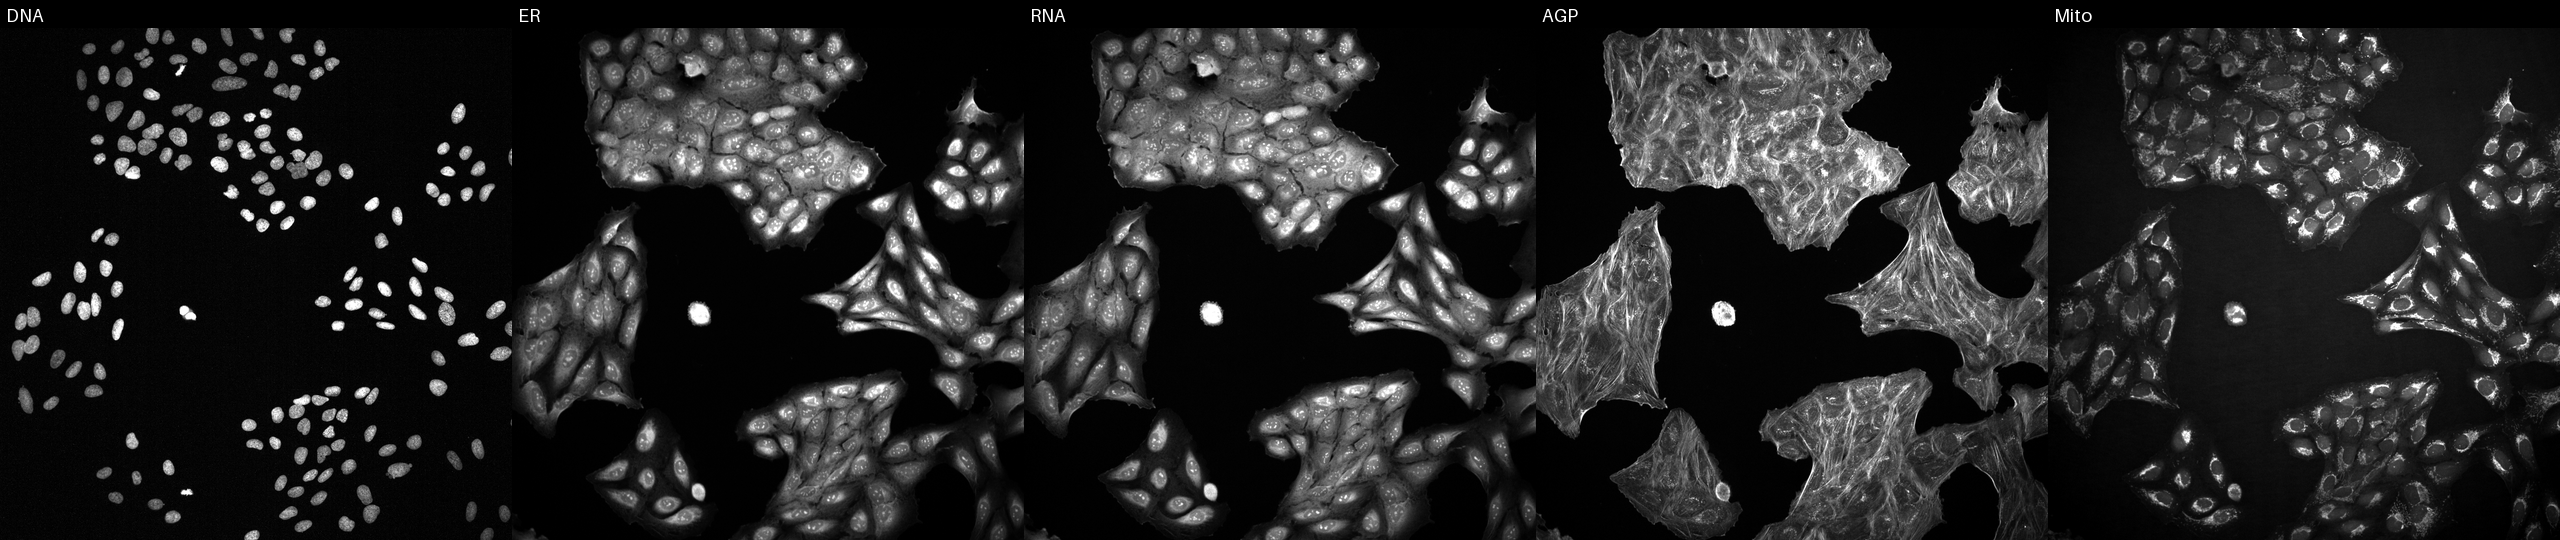
This image strip shows the five Cell Painting channels for a single field of U2OS cells with an unidentified perturbation (not annotated in JUMP metadata). From left to right: DNA, ER, RNA, AGP, and Mito. Source 2, plate 1053601763, well B06.